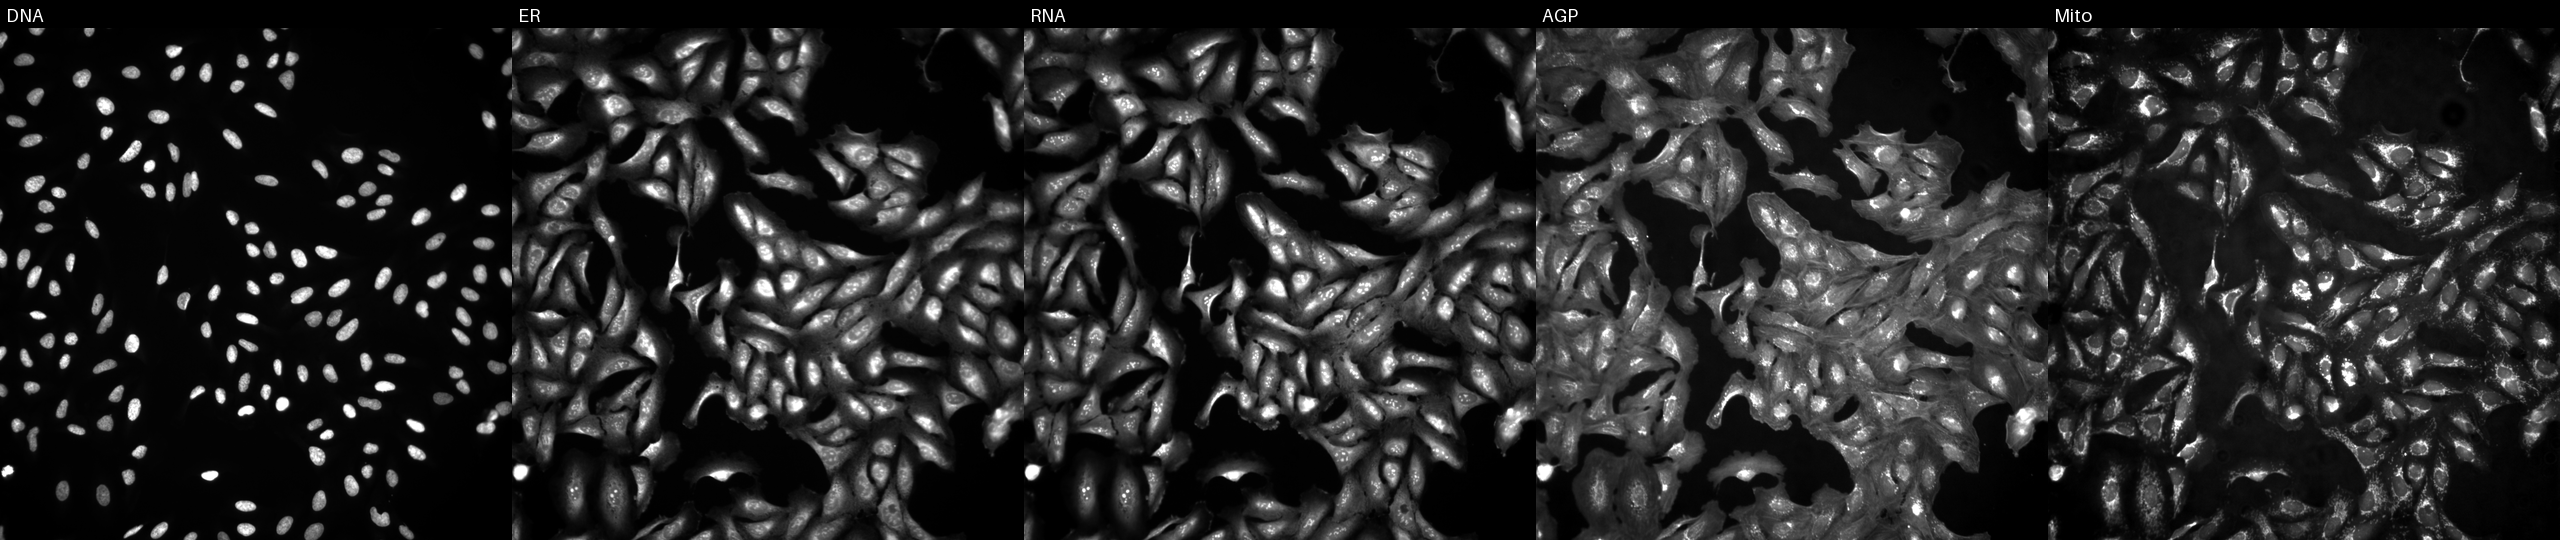
The five panels, left to right, show DNA, ER, RNA, AGP, and Mito. U2OS osteosarcoma cells in an empty control well (no perturbation). Cell Painting assay, JUMP-CP dataset. Source 4, plate BR00124793, well H20.